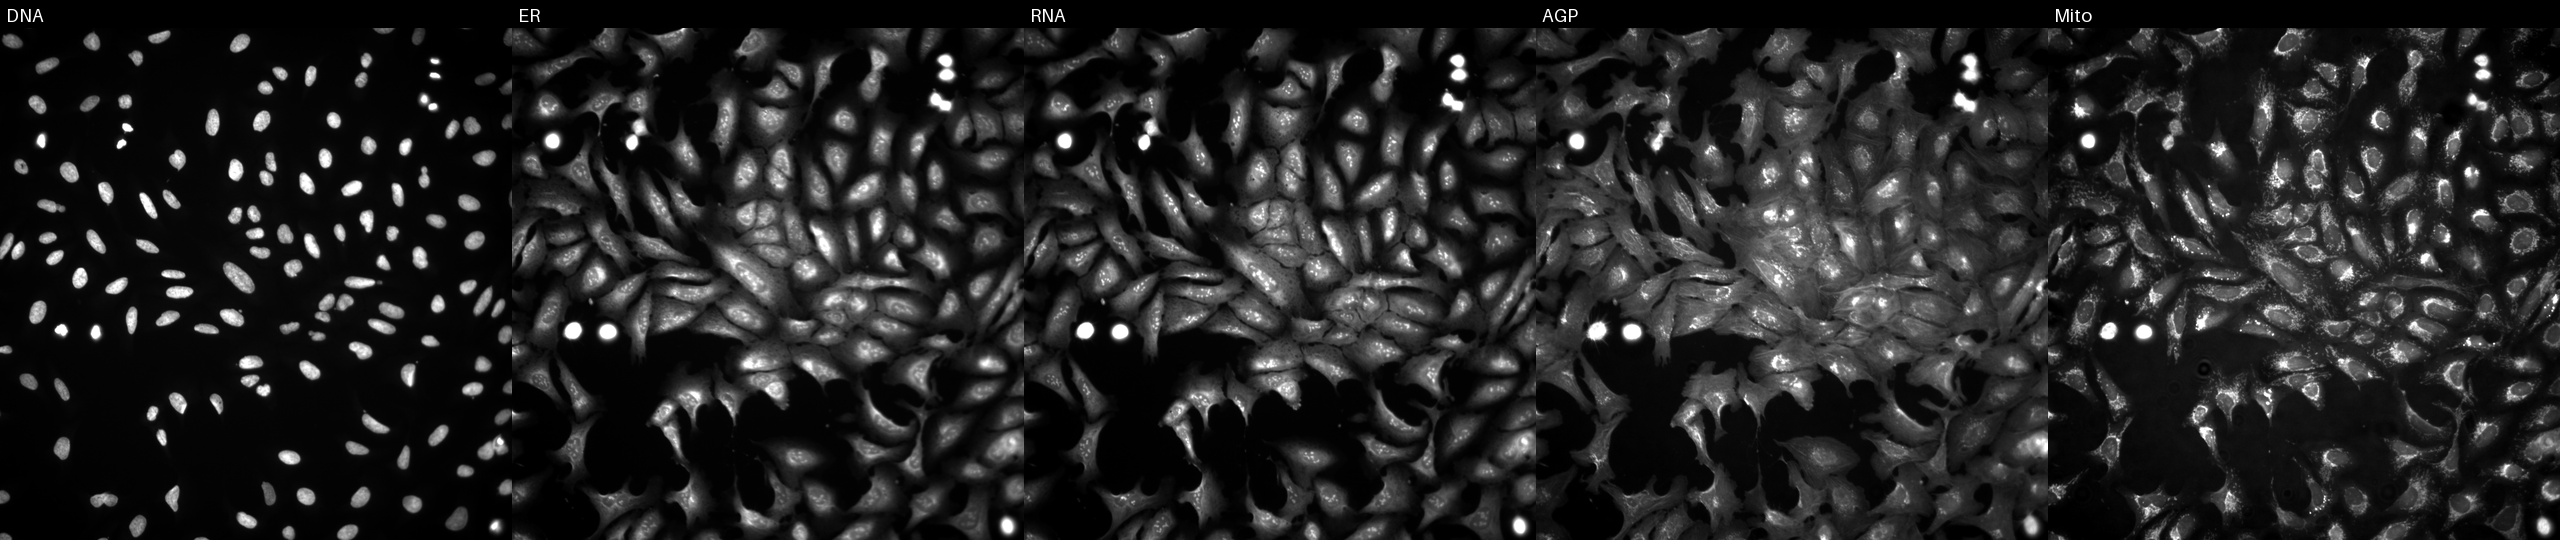
U2OS cells, Cell Painting assay, overexpressing RAB23 via ORF transduction. Channels (left→right): DNA, ER, RNA, AGP, and Mito. Each panel is percentile-stretched 16-bit fluorescence.